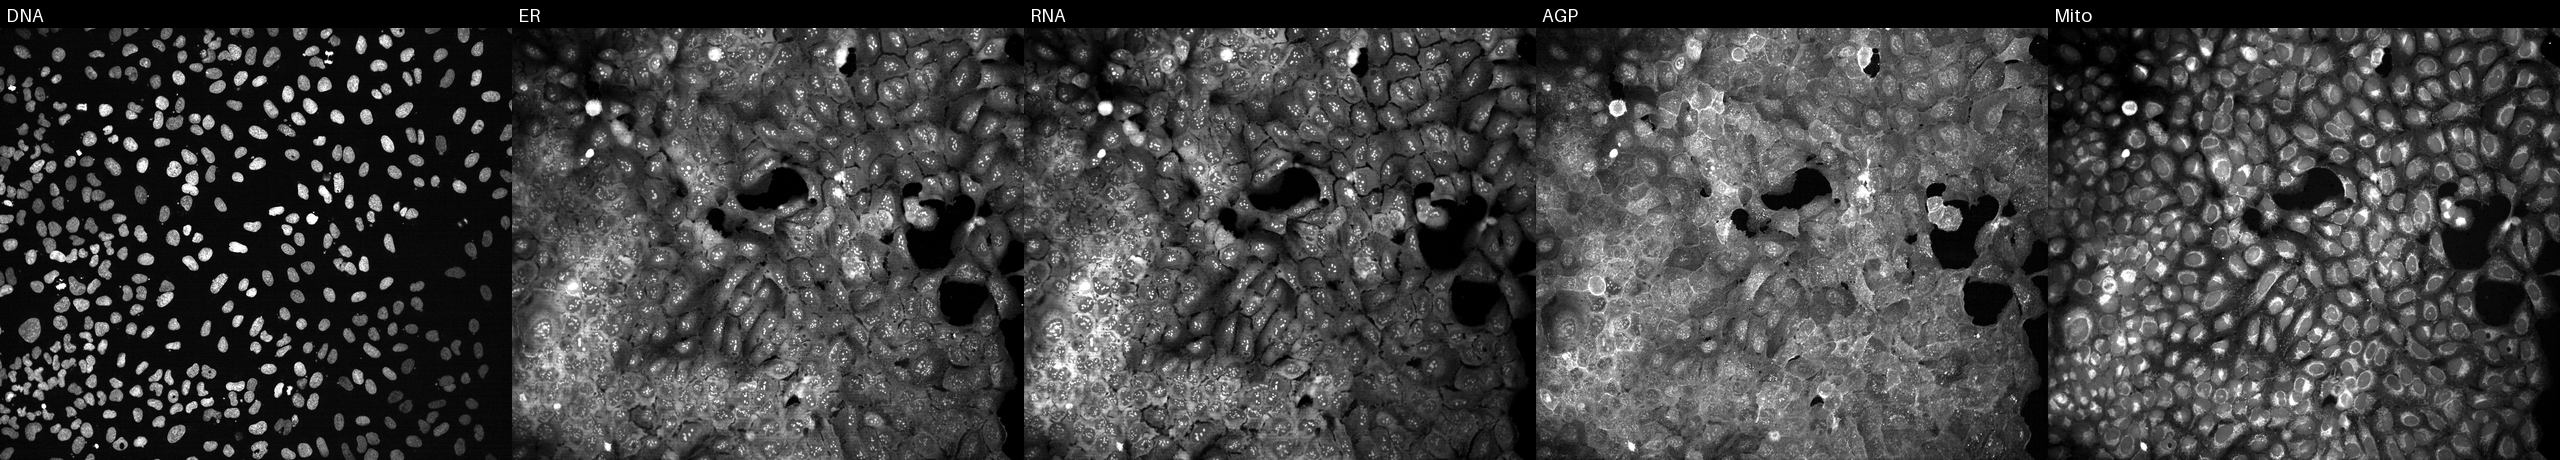
Channels (left→right): DNA, ER, RNA, AGP, and Mito. U2OS osteosarcoma cells with GANC knocked out by CRISPR (JUMP id JCP2022_802608). Cell Painting assay, JUMP-CP dataset.